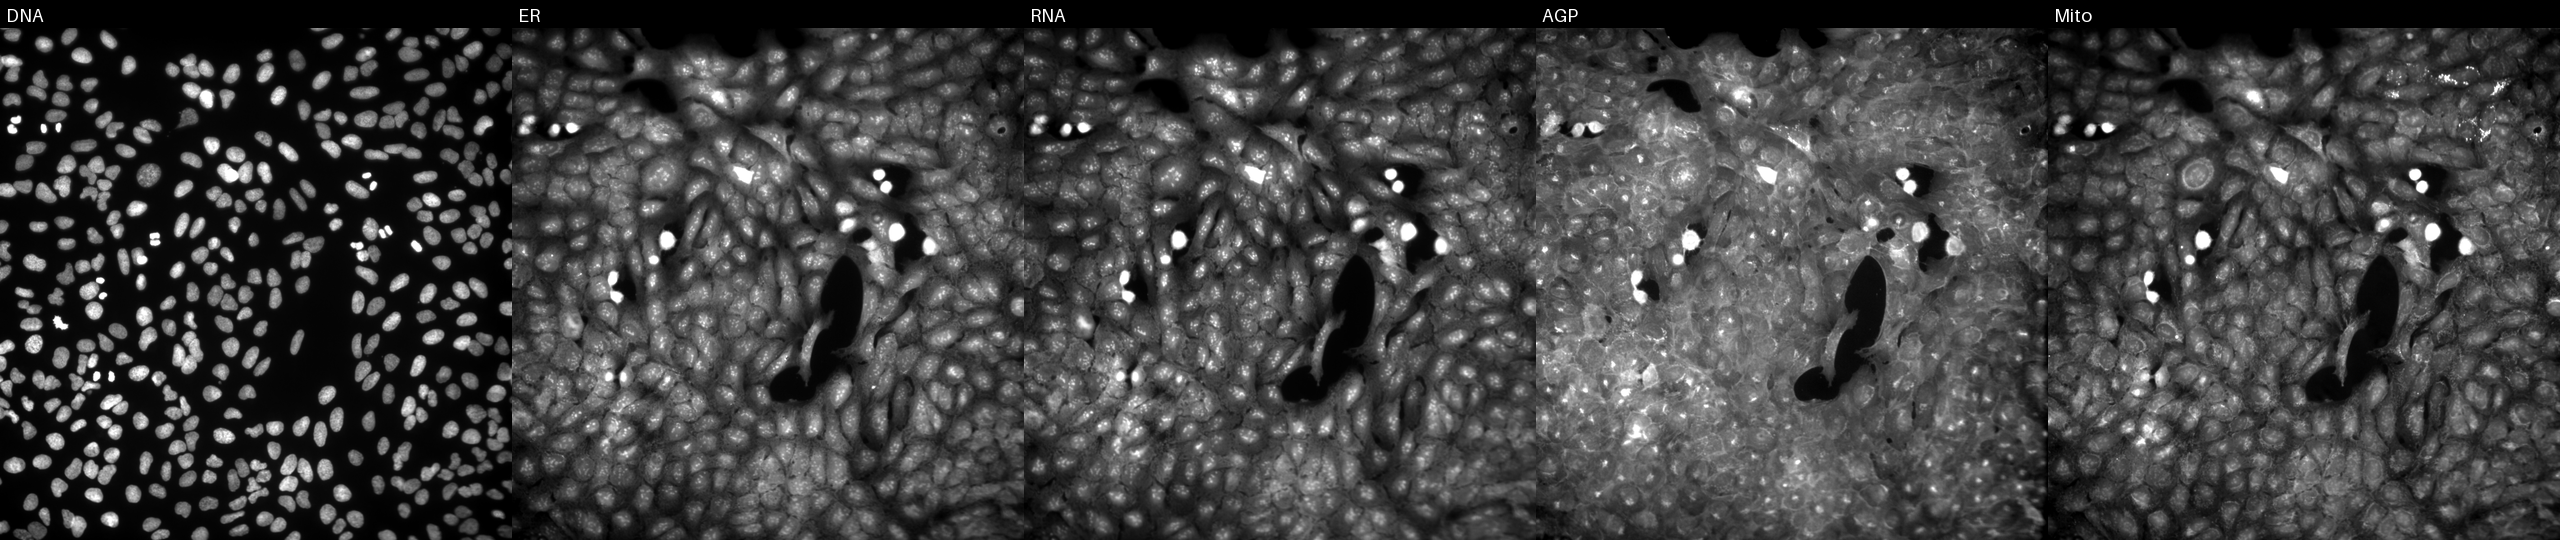
Channels (left→right): DNA (nuclei); ER (endoplasmic reticulum); RNA (nucleoli and cytoplasmic RNA); AGP (actin cytoskeleton, Golgi, and plasma membrane); Mito (mitochondria). U2OS osteosarcoma cells treated with a small-molecule compound (InChIKey JSUJTFFPPUMMHW-UHFFFAOYSA-N). Cell Painting assay, JUMP-CP dataset.